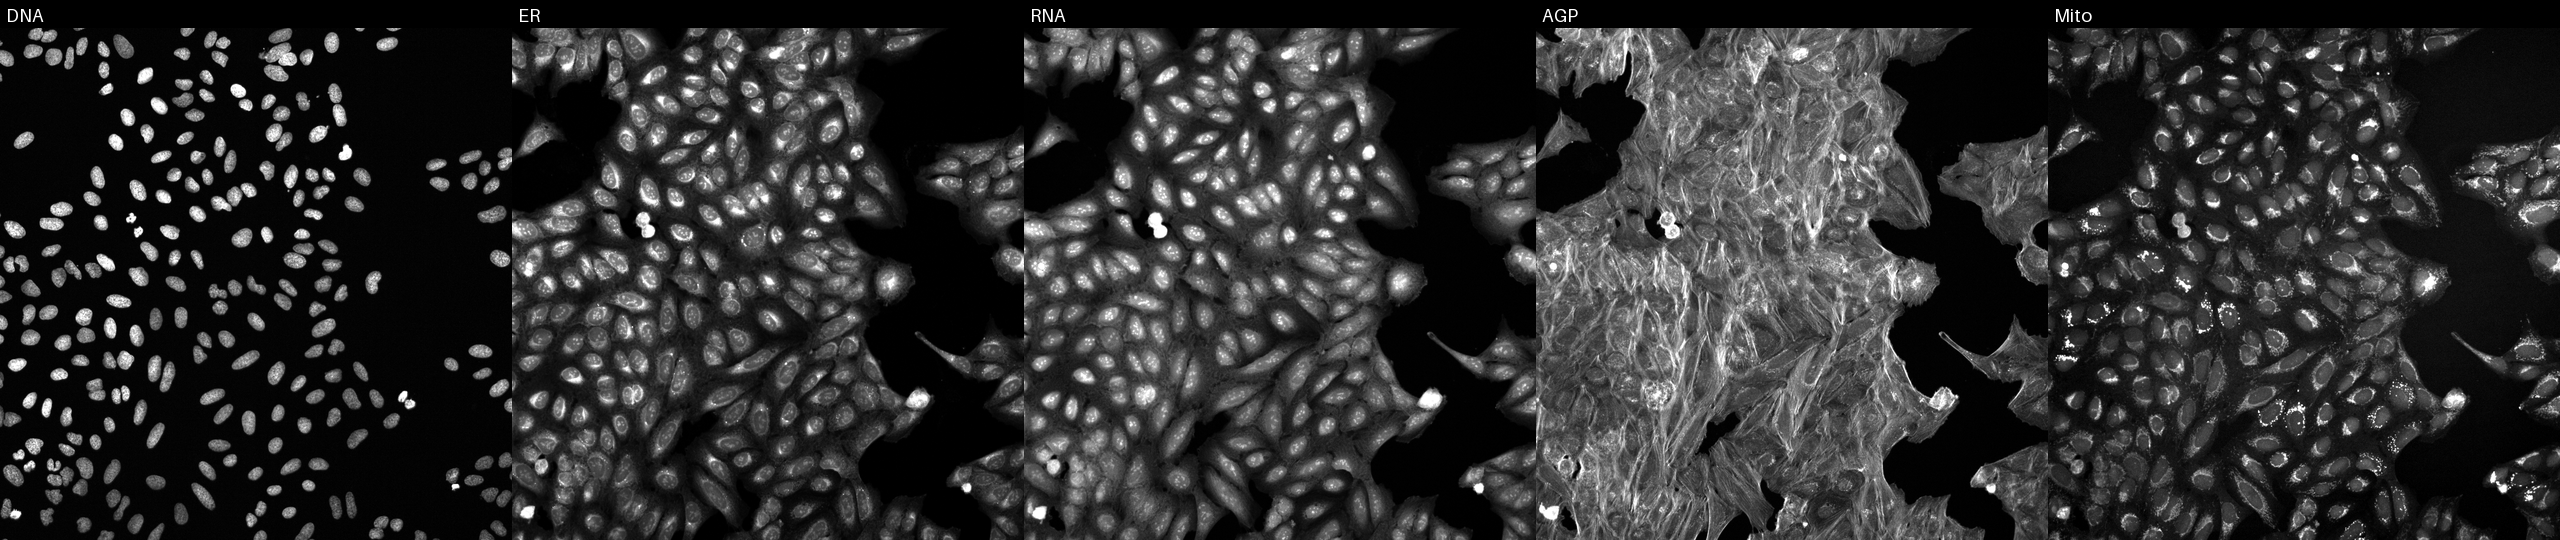
Five-channel Cell Painting image of U2OS cells treated with a small-molecule compound (InChIKey QUIIIYITNGOFEI-UHFFFAOYSA-N) (JUMP id JCP2022_075930). Panels show, left to right, Hoechst 33342, concanavalin A, SYTO 14, phalloidin and WGA, MitoTracker. Source 6, plate 110000293093, well C12.